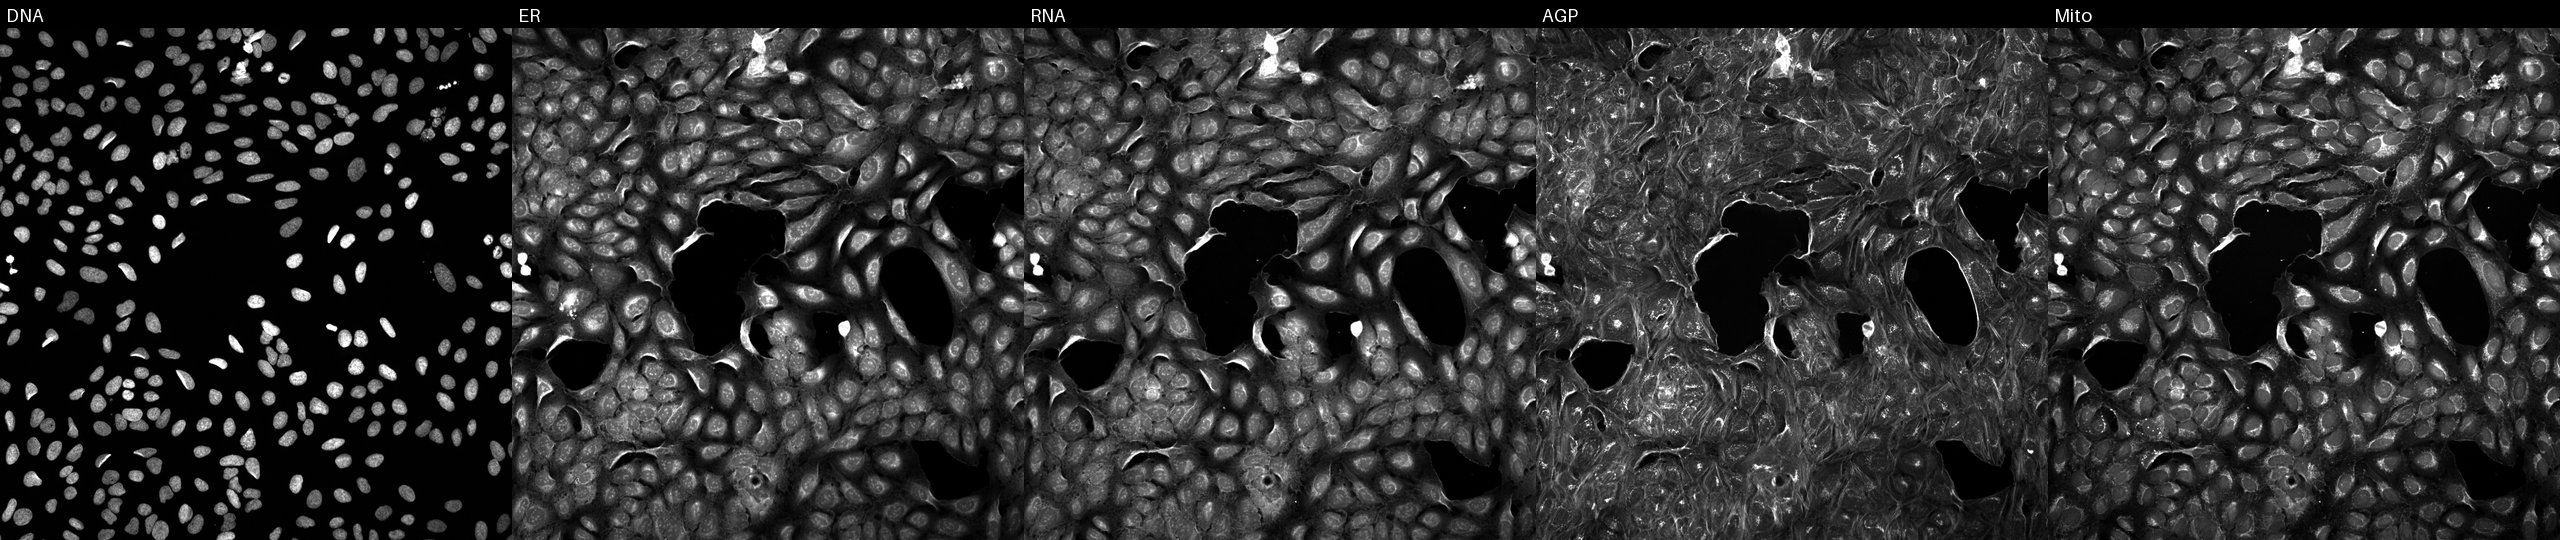
High-content fluorescence microscopy (Cell Painting). Cell line: U2OS. Perturbation: treated with a small-molecule compound (InChIKey CPPSAHKXUUCCAM-UHFFFAOYSA-N) (JUMP id JCP2022_012674). Panels show, left to right, DNA (nuclei); ER (endoplasmic reticulum); RNA (nucleoli and cytoplasmic RNA); AGP (actin cytoskeleton, Golgi, and plasma membrane); Mito (mitochondria).